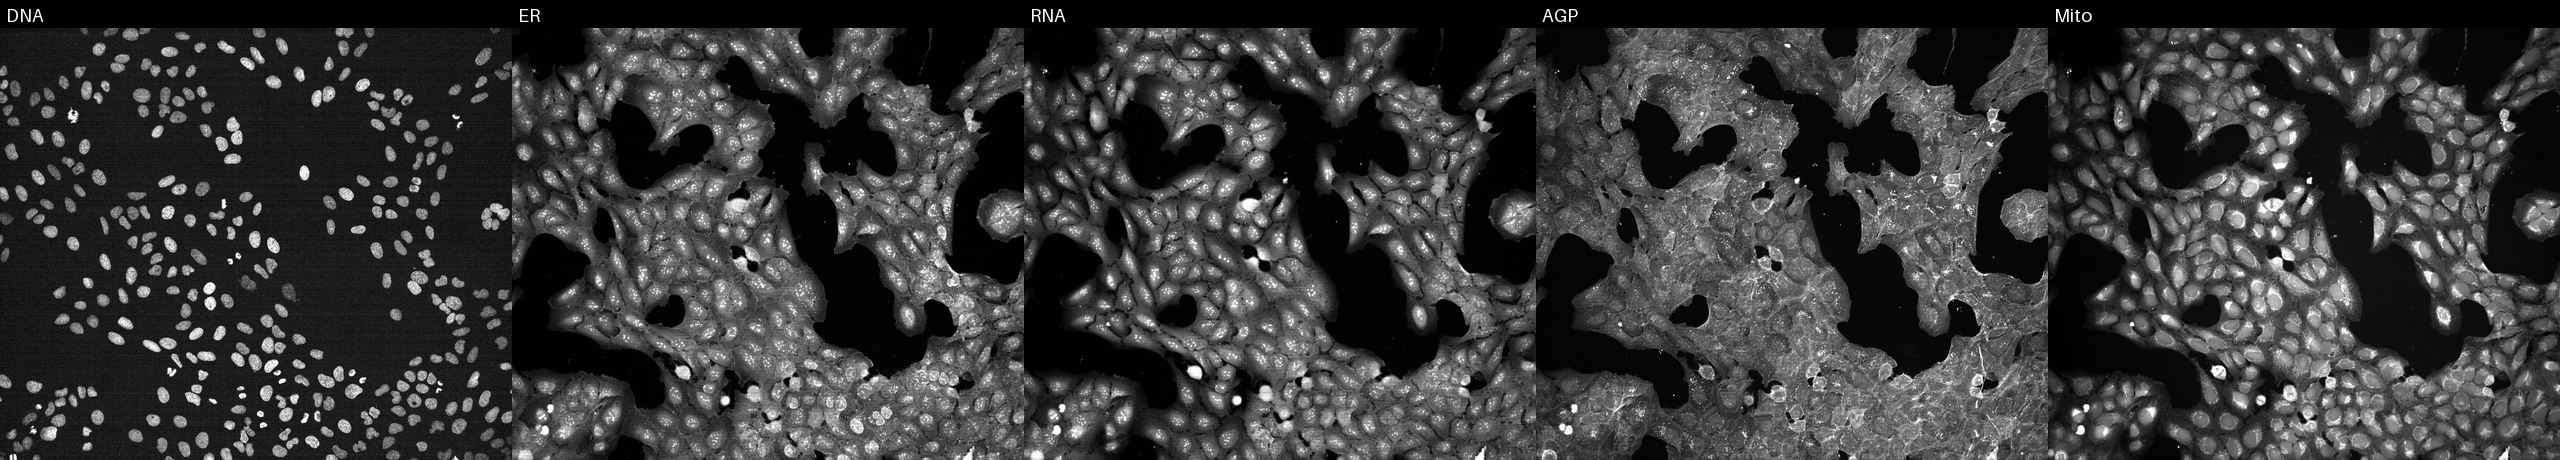
This image strip shows the five Cell Painting channels for a single field of U2OS cells perturbed with a small-molecule compound (InChIKey WXXSNCNJFUAIDG-UHFFFAOYSA-N). Channels (left→right): DNA (nuclei); ER (endoplasmic reticulum); RNA (nucleoli and cytoplasmic RNA); AGP (actin cytoskeleton, Golgi, and plasma membrane); Mito (mitochondria).